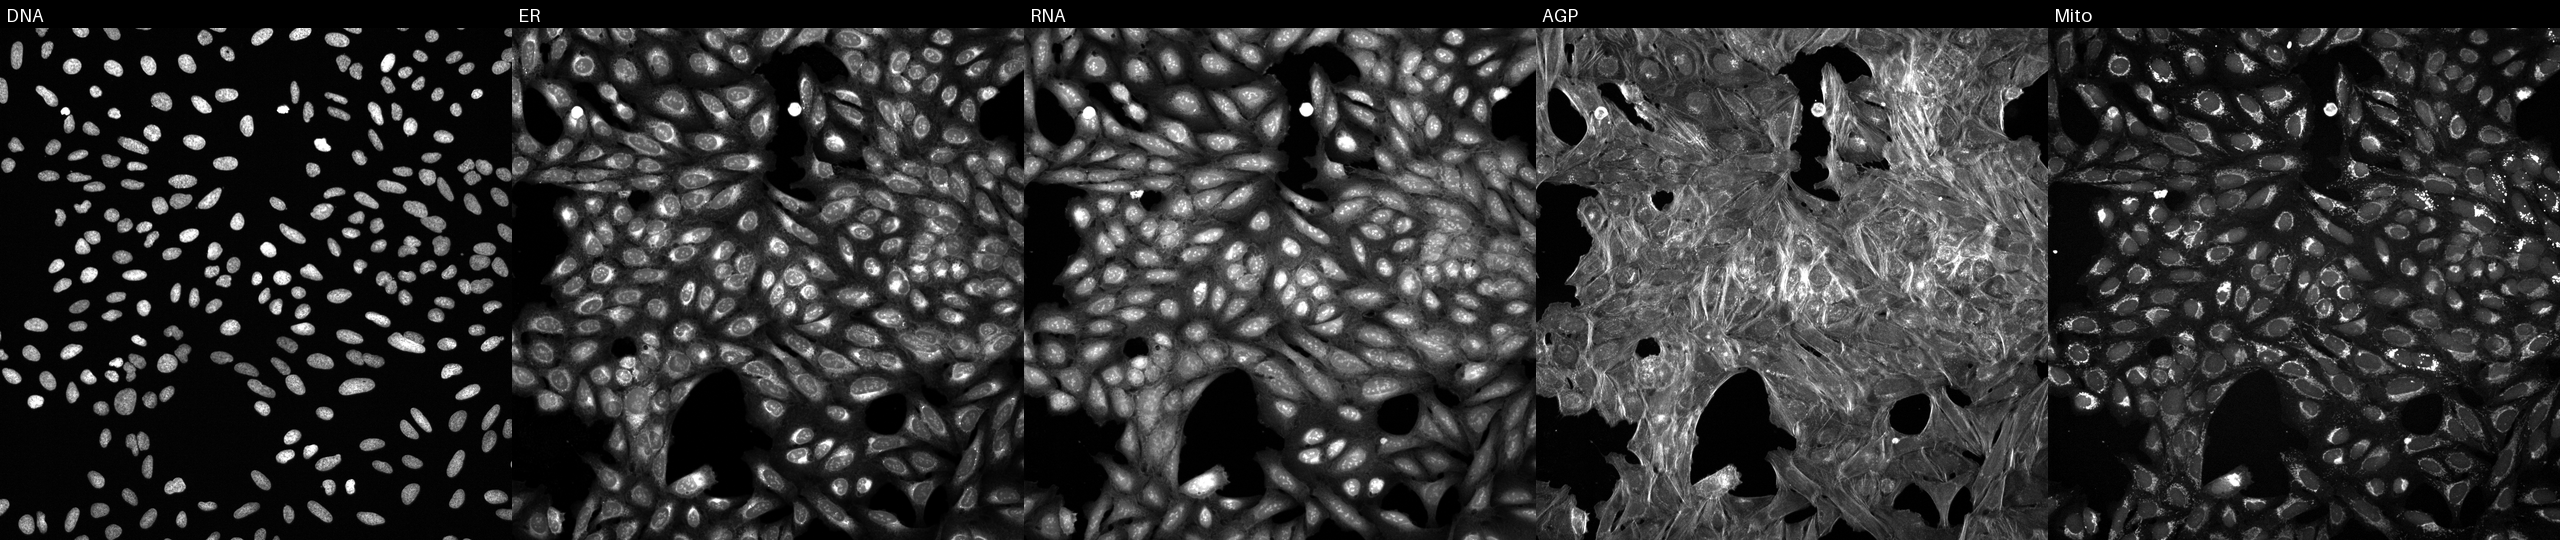
From left to right: DNA (nuclei); ER (endoplasmic reticulum); RNA (nucleoli and cytoplasmic RNA); AGP (actin cytoskeleton, Golgi, and plasma membrane); Mito (mitochondria). U2OS osteosarcoma cells treated with a small-molecule compound (InChIKey LUAVYIONUYXBNJ-UHFFFAOYSA-N) [SMILES: Cc1ccc(-c2cc(C(=O)N3CCCCC3)nn2C2CCS(=O)(=O)C2)cc1]. Cell Painting assay, JUMP-CP dataset.